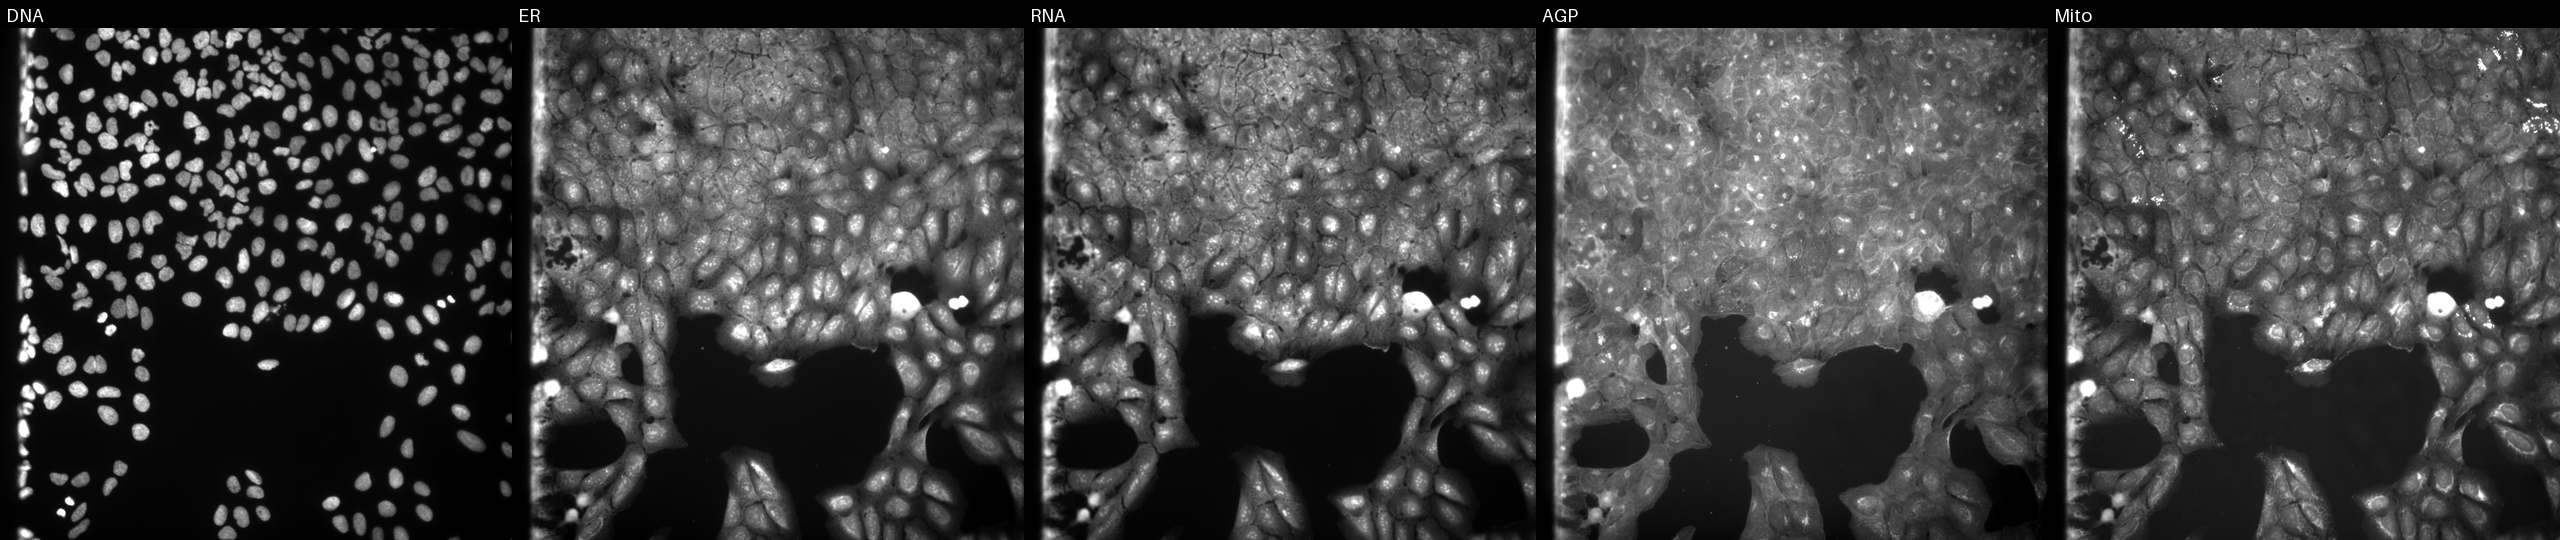
Five-channel Cell Painting image of U2OS cells treated with a small-molecule compound (InChIKey XMOCCKBLDOWVGT-UHFFFAOYSA-N) [SMILES: COc1ccc2c(c1OC)C(=O)OC2CC(=O)c1ccc([N+](=O)[O-])cc1]. Channels (left→right): Hoechst 33342, concanavalin A, SYTO 14, phalloidin and WGA, MitoTracker.